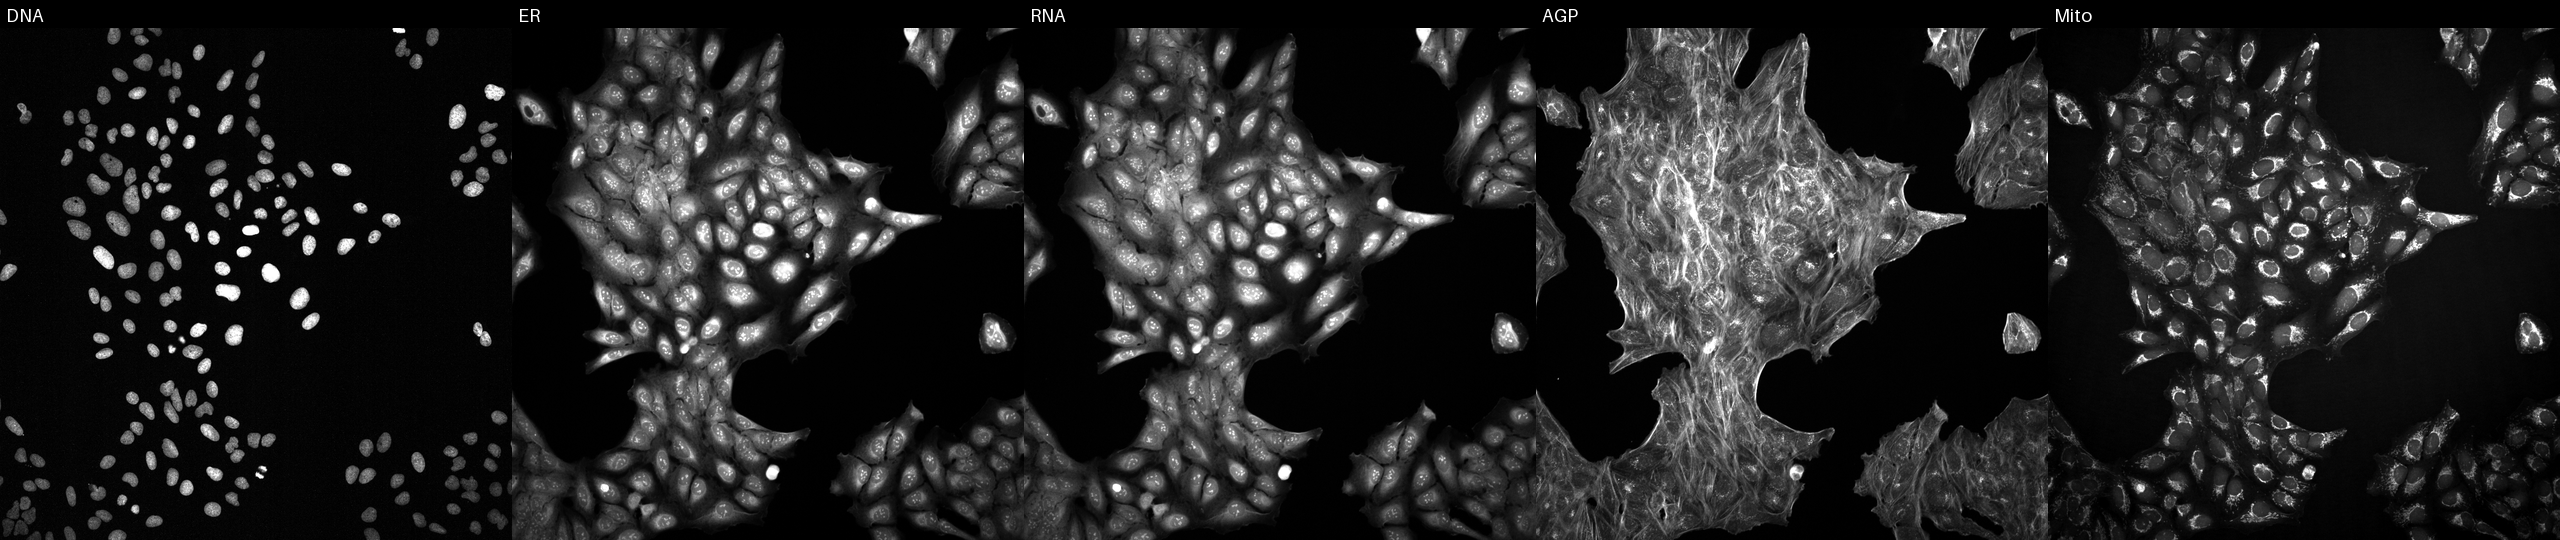
JUMP Cell Painting — COMPOUND plate. U2OS cells with an unidentified perturbation (not annotated in JUMP metadata). Panels show, left to right, Hoechst 33342, concanavalin A, SYTO 14, phalloidin and WGA, MitoTracker.